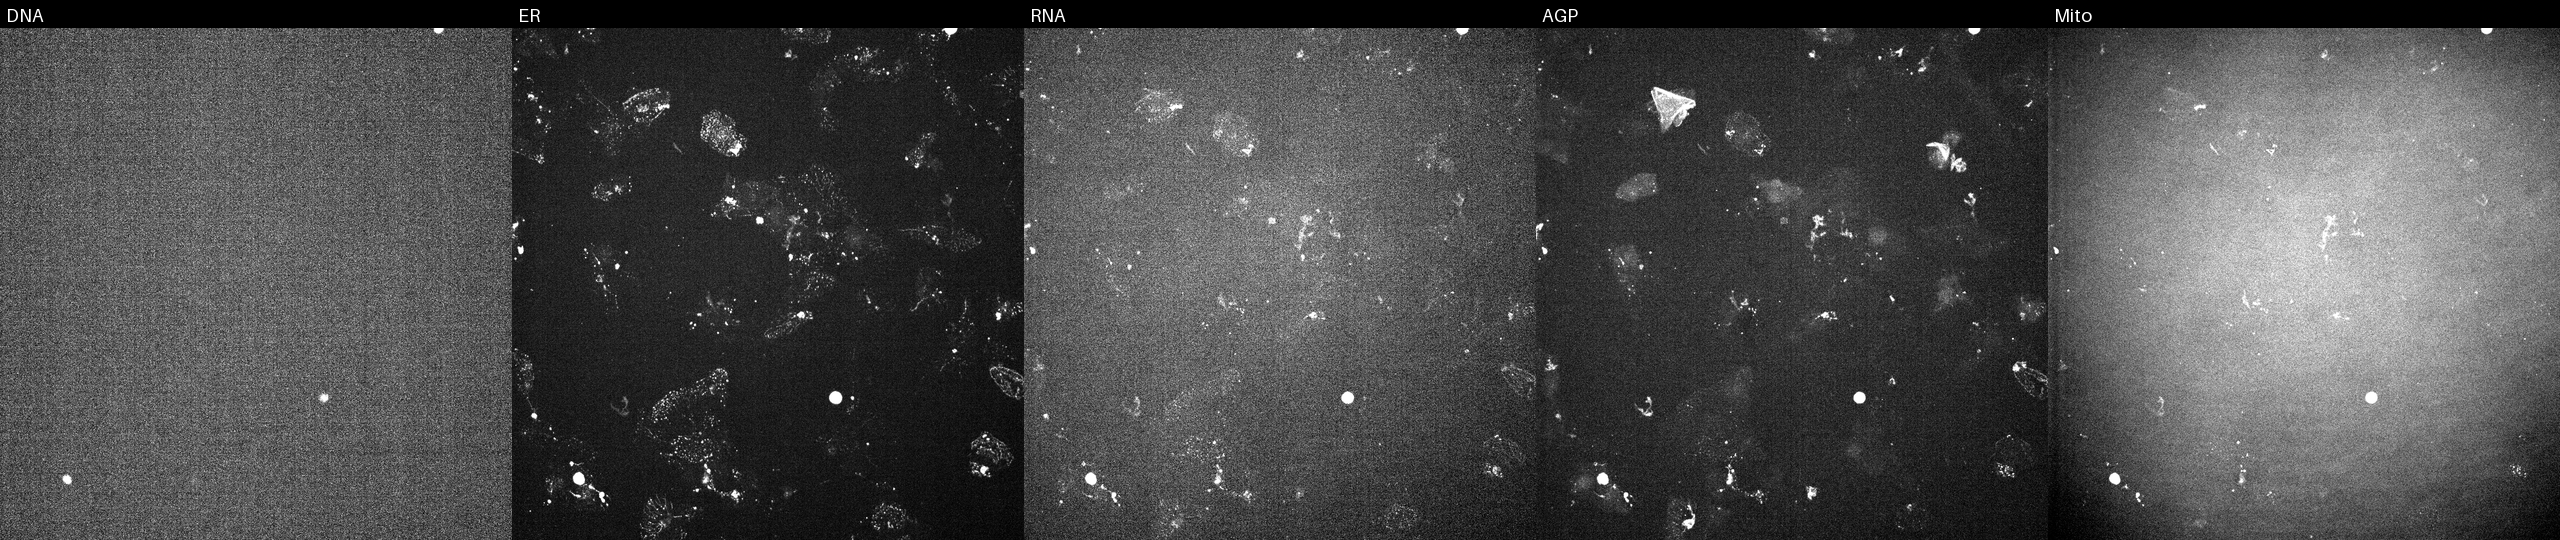
High-content fluorescence microscopy (Cell Painting). Cell line: U2OS. Perturbation: exposed to a small-molecule compound. From left to right: DNA, ER, RNA, AGP, and Mito. Source 6, plate 110000294901, well H14.